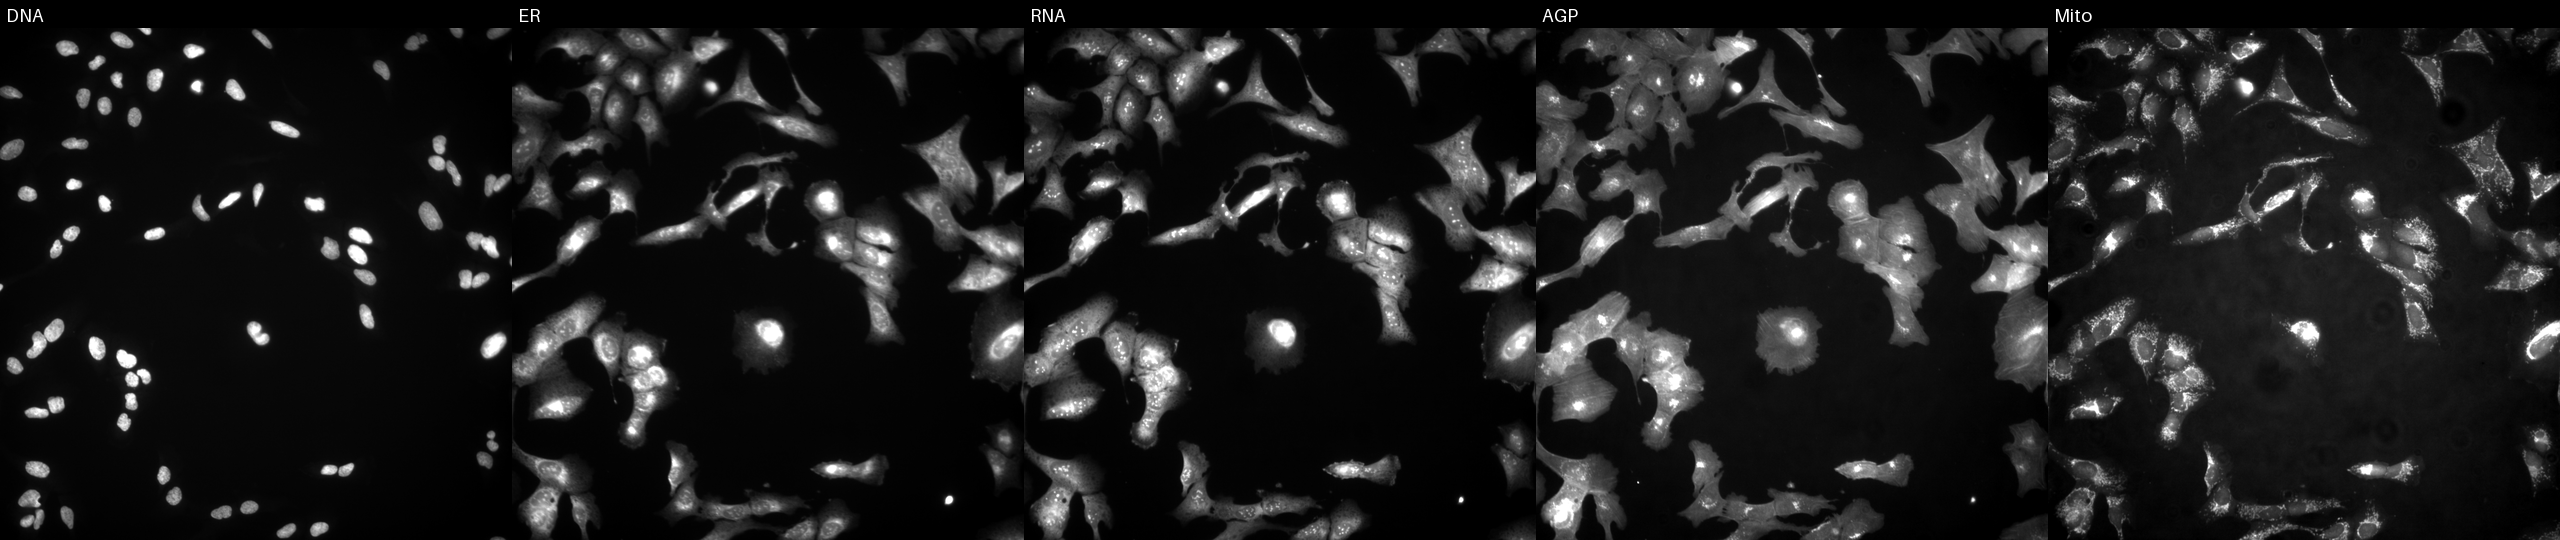
Five-channel Cell Painting image of U2OS cells overexpressing FAM32A via ORF transduction. From left to right: Hoechst 33342, concanavalin A, SYTO 14, phalloidin and WGA, MitoTracker. Source 4, plate BR00123509, well B19.